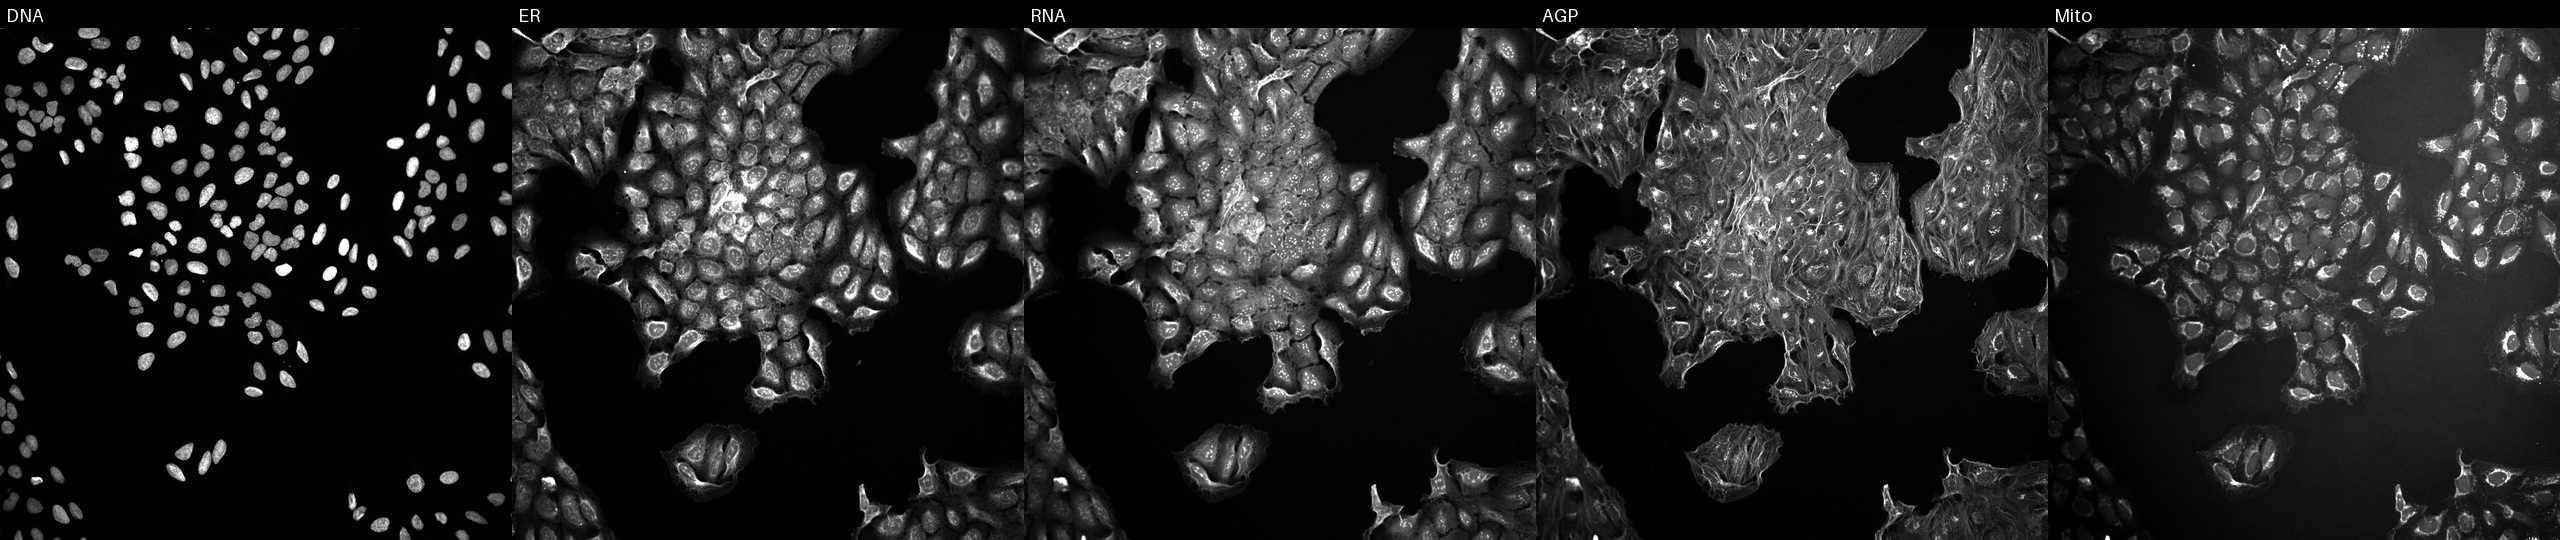
Five-channel Cell Painting image of U2OS cells perturbed with a small-molecule compound (InChIKey HDEHRVYXULXIIU-UHFFFAOYSA-N) (JUMP id JCP2022_029457). Panels show, left to right, DNA, ER, RNA, AGP, and Mito.